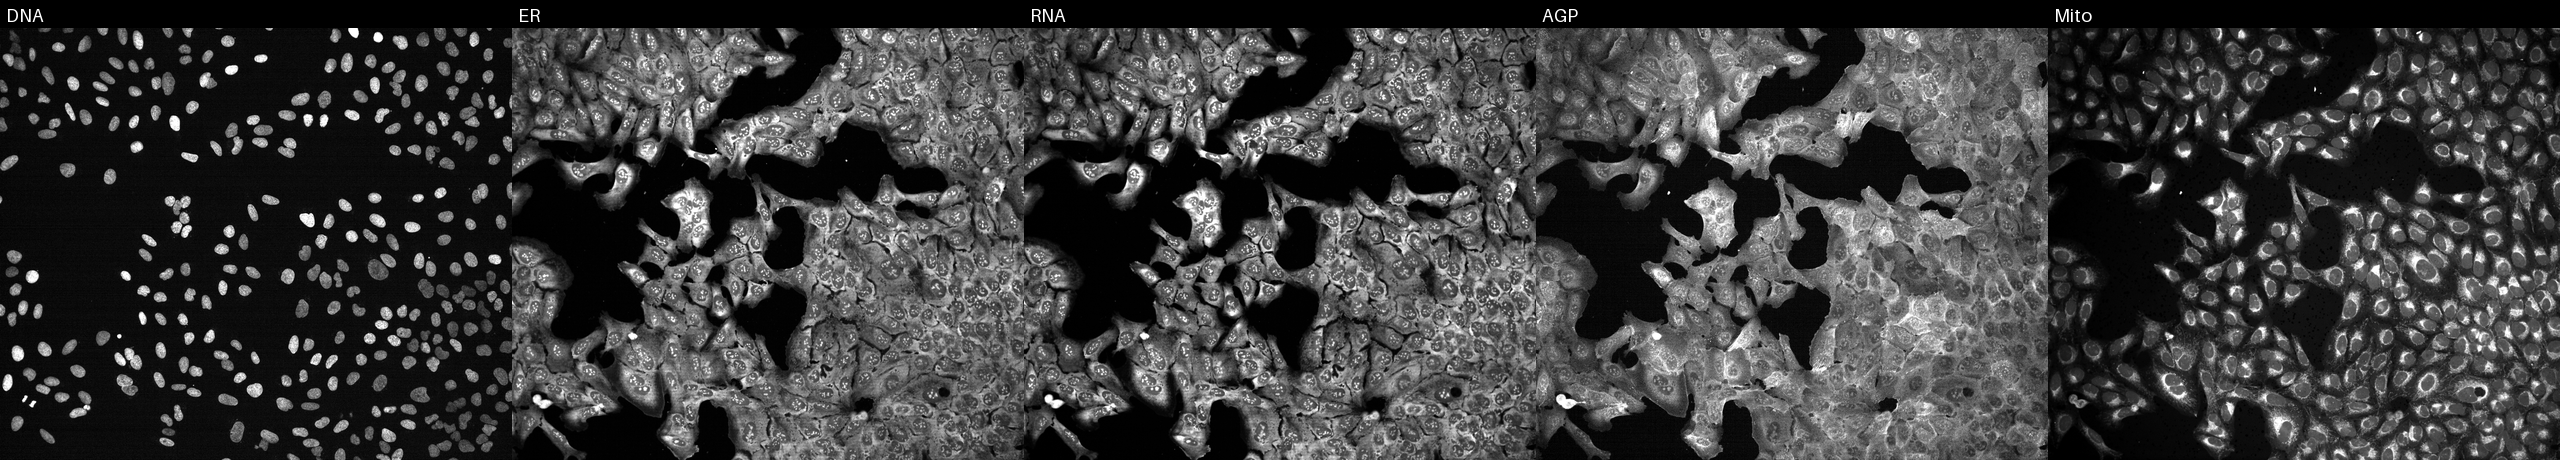
JUMP Cell Painting — CRISPR plate. U2OS cells following CRISPR knockout of SERPINB1. From left to right: Hoechst 33342, concanavalin A, SYTO 14, phalloidin and WGA, MitoTracker.